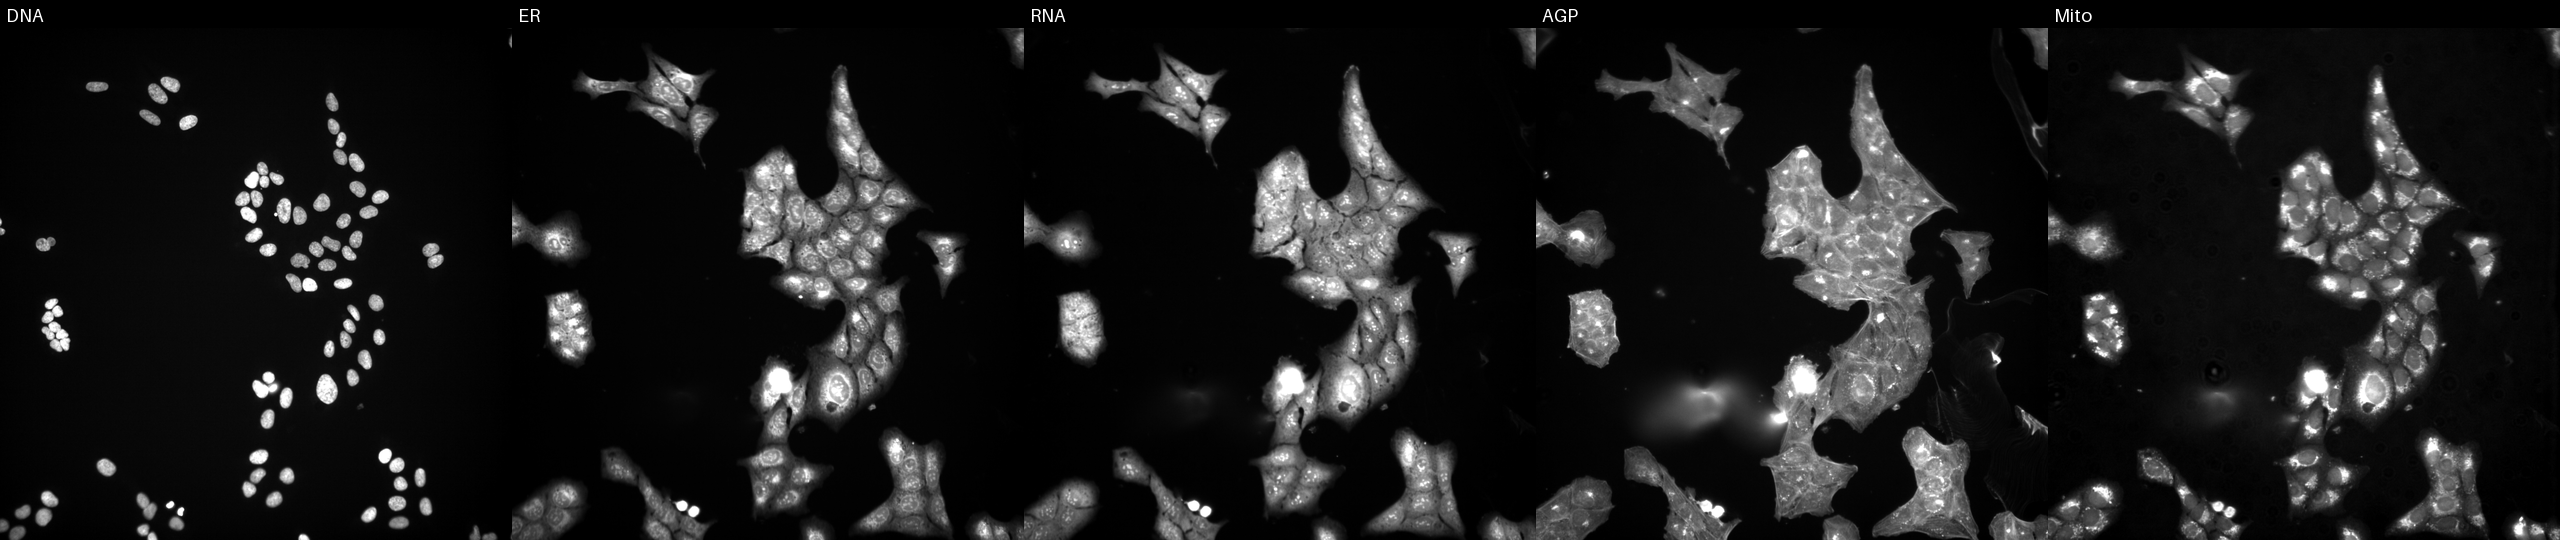
High-content fluorescence microscopy (Cell Painting). Cell line: U2OS. Perturbation: exposed to a small-molecule compound [SMILES: Cc1ccc(NC(=O)Nc2cc(C(F)(F)F)ccc2F)cc1Nc1ccc2c(c1)=NC(=O)C=2Cc1ccc[nH]1]. Panels show, left to right, DNA, ER, RNA, AGP, and Mito.